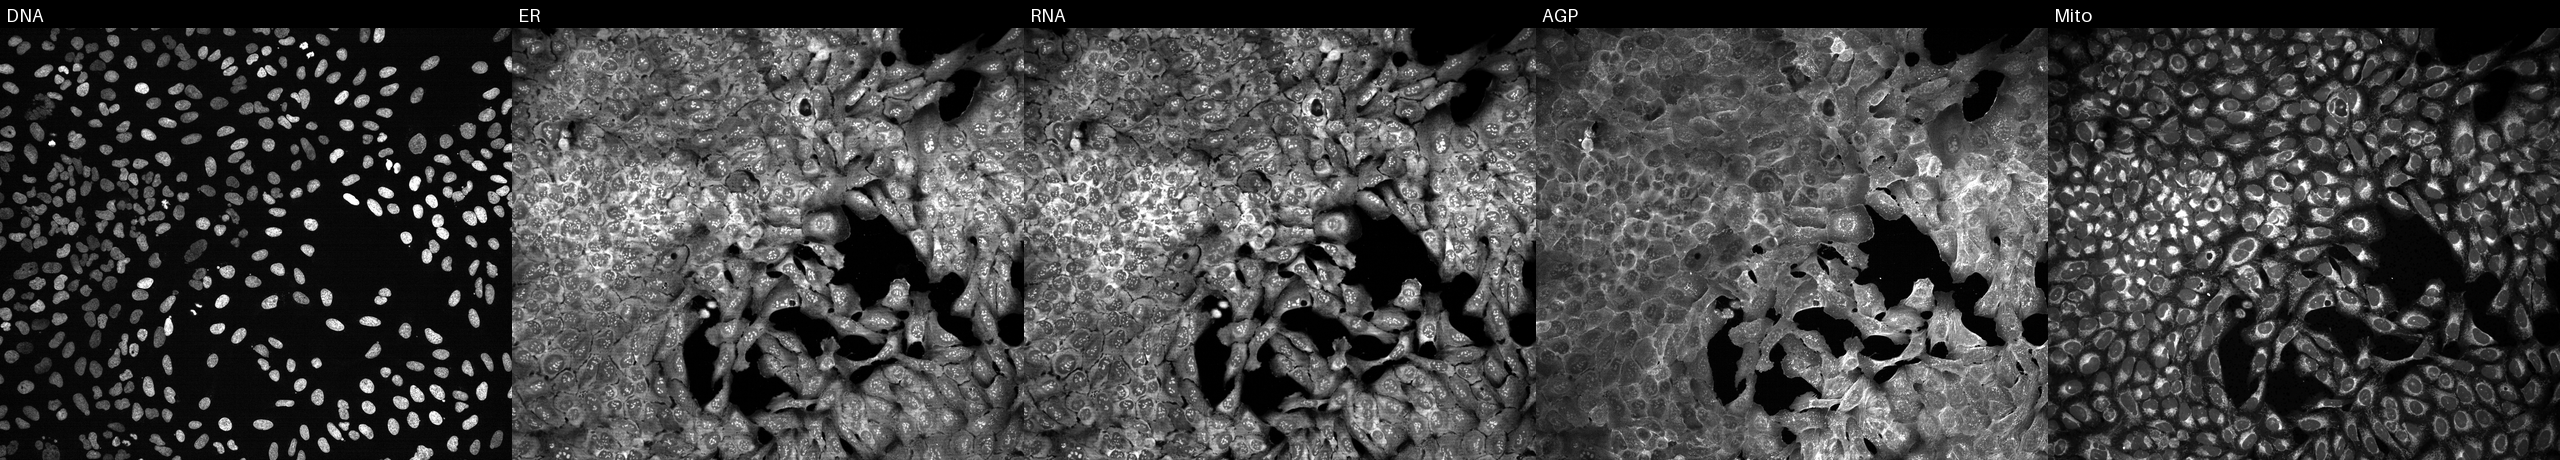
Five-channel Cell Painting image of U2OS cells with GTF3A knocked out by CRISPR (JUMP id JCP2022_802964). Channels (left→right): Hoechst 33342, concanavalin A, SYTO 14, phalloidin and WGA, MitoTracker.